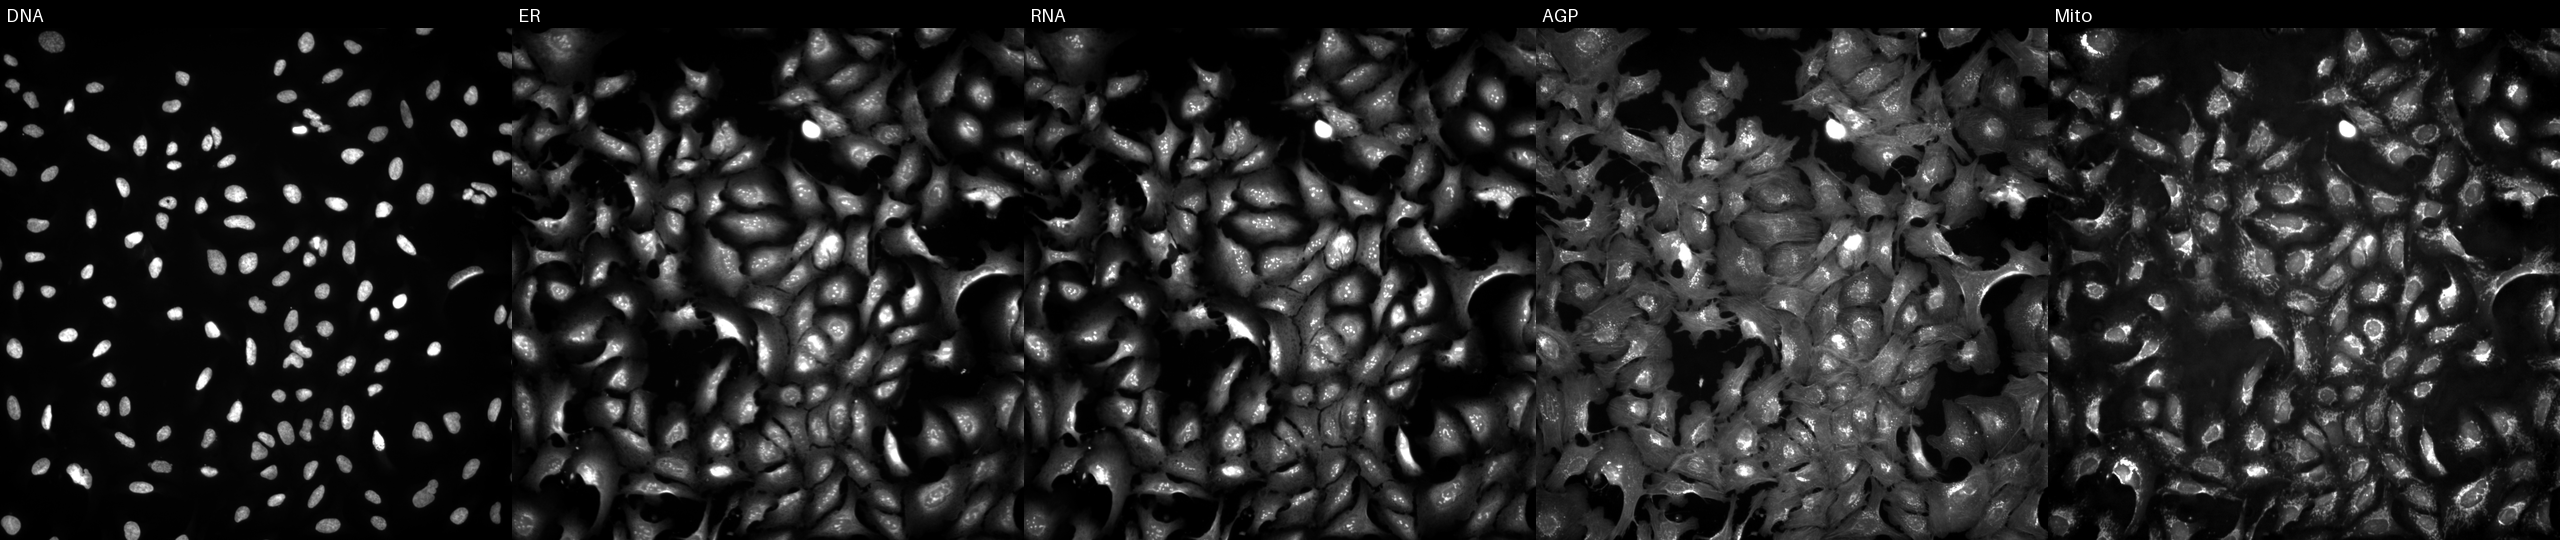
This image strip shows the five Cell Painting channels for a single field of U2OS cells in an empty control well (no perturbation) (JUMP id JCP2022_999999). From left to right: DNA (nuclei); ER (endoplasmic reticulum); RNA (nucleoli and cytoplasmic RNA); AGP (actin cytoskeleton, Golgi, and plasma membrane); Mito (mitochondria).